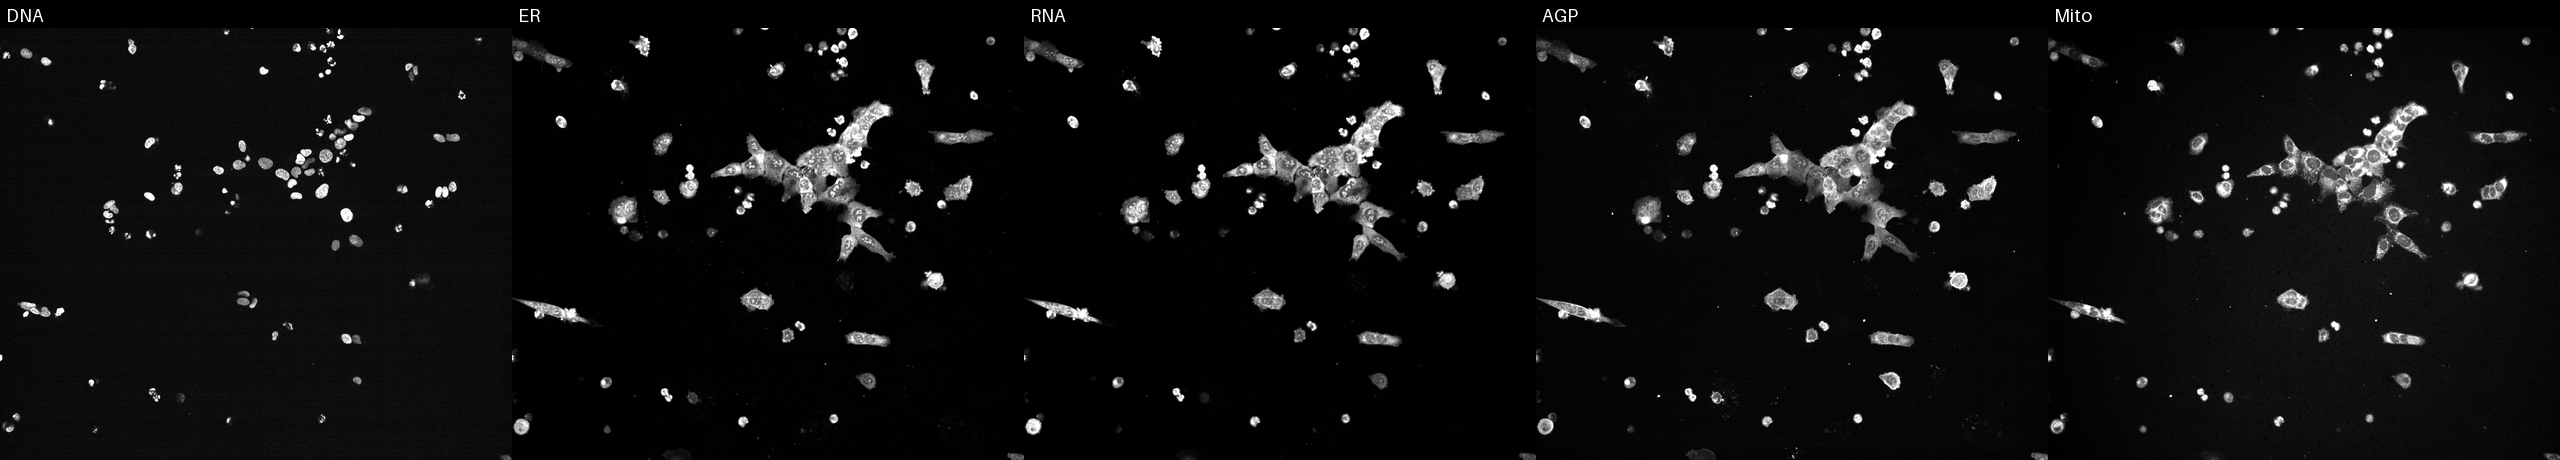
High-content fluorescence microscopy (Cell Painting). Cell line: U2OS. Perturbation: CRISPR-edited to disrupt HSPA5 (JUMP id JCP2022_803268). Panels show, left to right, Hoechst 33342, concanavalin A, SYTO 14, phalloidin and WGA, MitoTracker.